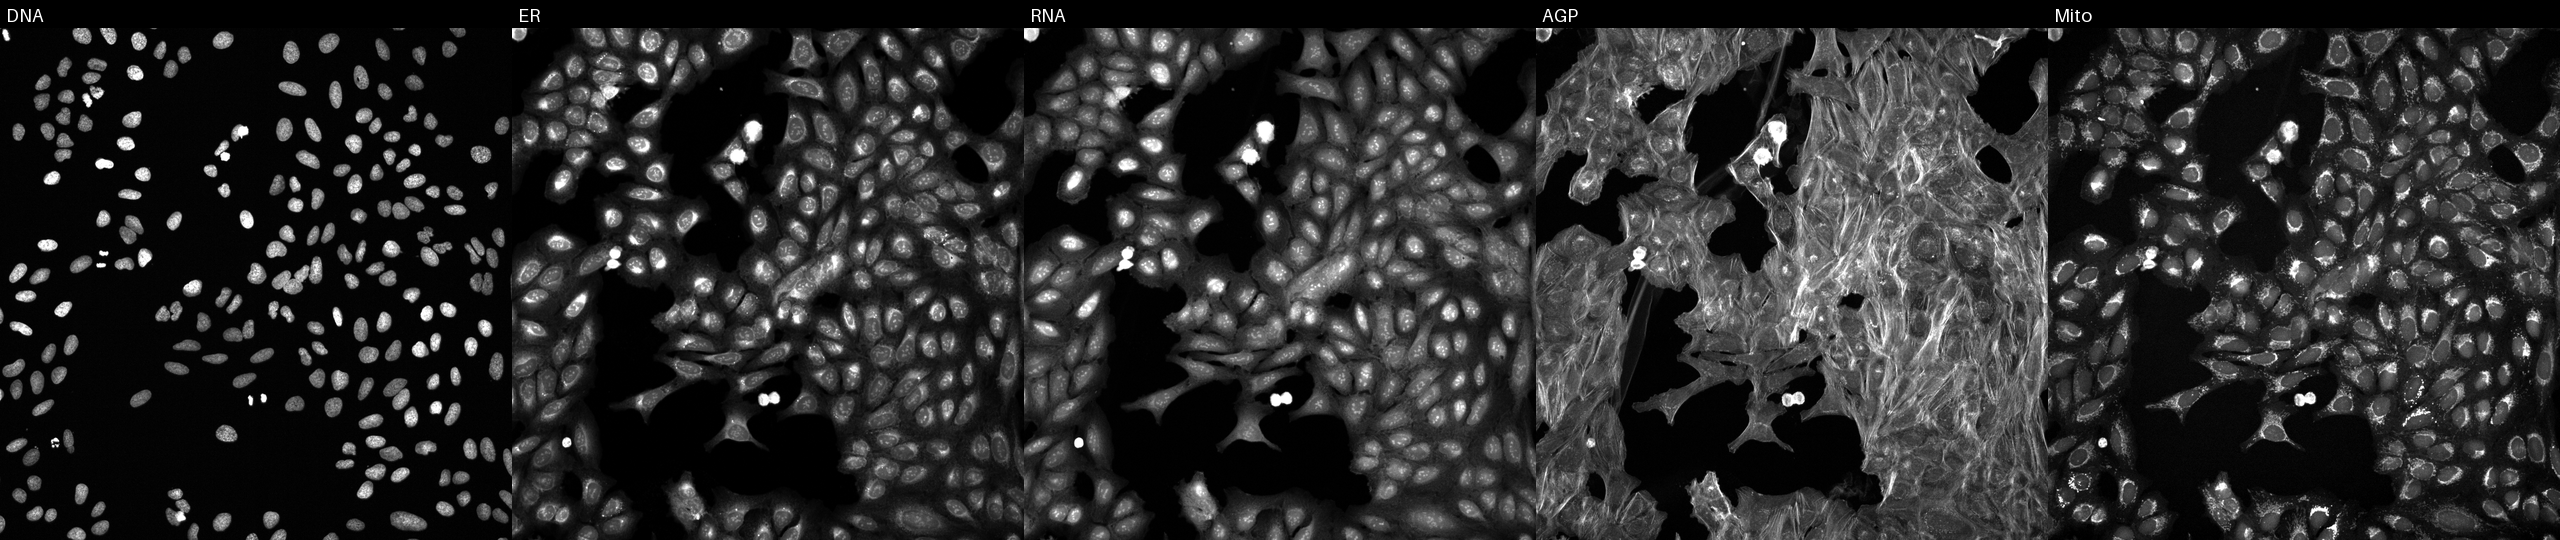
High-content fluorescence microscopy (Cell Painting). Cell line: U2OS. Perturbation: perturbed with a small-molecule compound (InChIKey XXRCUYVCPSWGCC-UHFFFAOYSA-N) [SMILES: CCOC(=O)C(C)=O]. From left to right: DNA (nuclei); ER (endoplasmic reticulum); RNA (nucleoli and cytoplasmic RNA); AGP (actin cytoskeleton, Golgi, and plasma membrane); Mito (mitochondria).